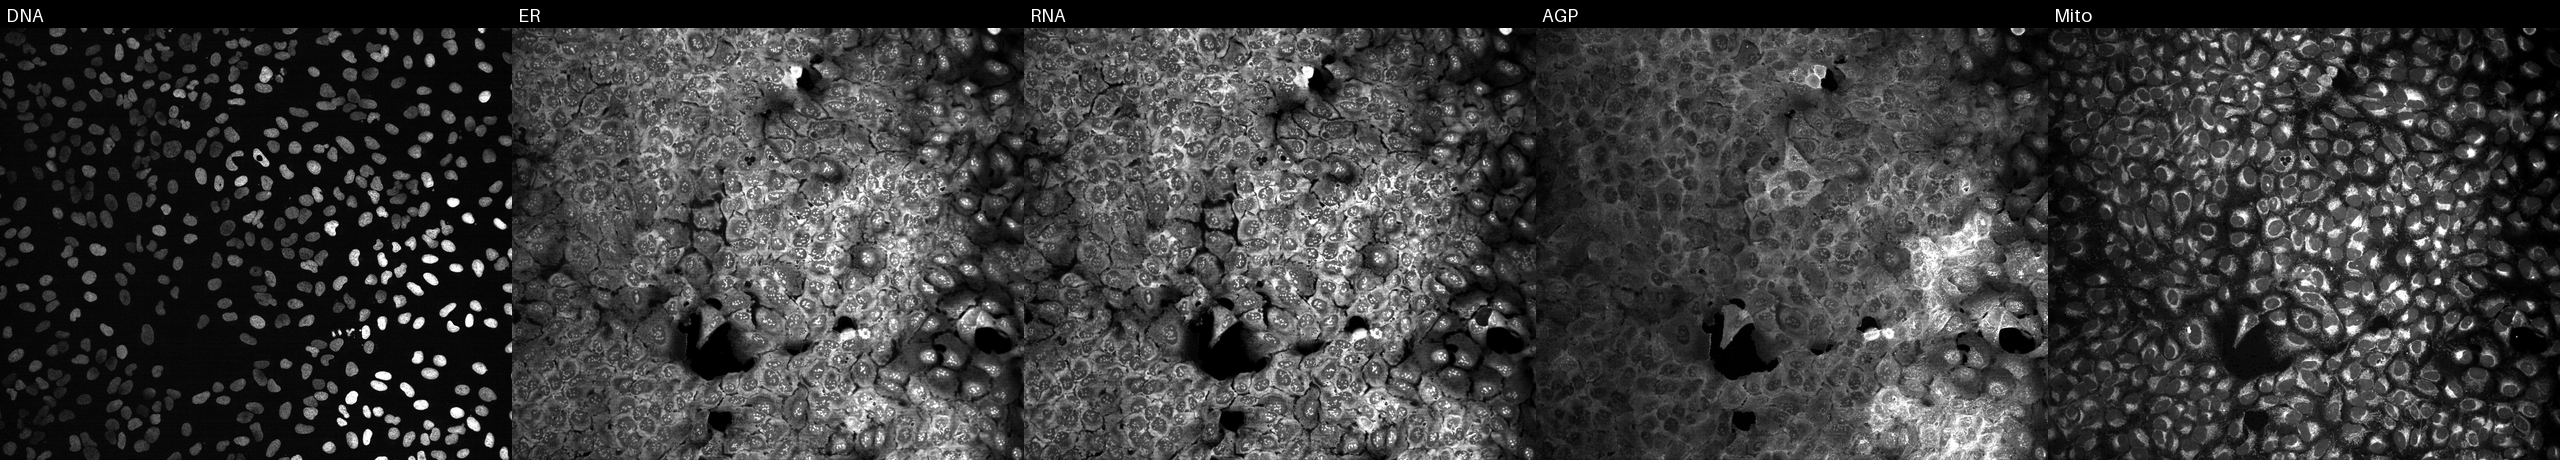
High-content fluorescence microscopy (Cell Painting). Cell line: U2OS. Perturbation: following CRISPR knockout of GTPBP1. From left to right: Hoechst 33342, concanavalin A, SYTO 14, phalloidin and WGA, MitoTracker.